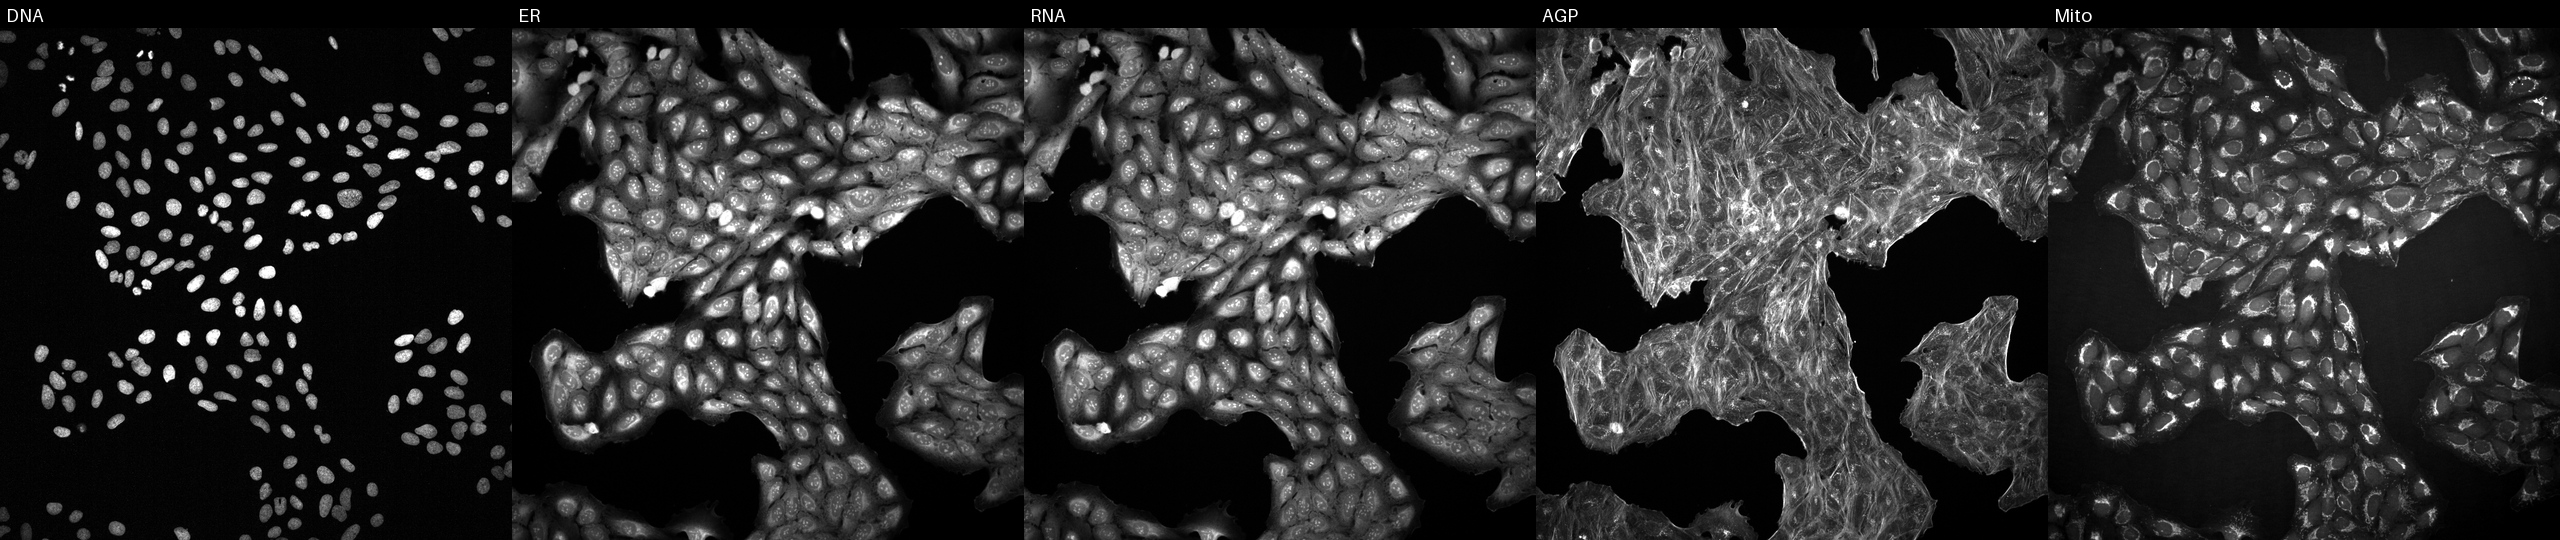
This image strip shows the five Cell Painting channels for a single field of U2OS cells perturbed with a small-molecule compound (InChIKey ORCWIBJVEIDDPG-UHFFFAOYSA-N) [SMILES: Cc1cc(=NC(=O)c2cc3sc4ccccc4c3s2)[nH]o1] (JUMP id JCP2022_065598). From left to right: Hoechst 33342, concanavalin A, SYTO 14, phalloidin and WGA, MitoTracker. Source 2, plate 1053601756, well C22.